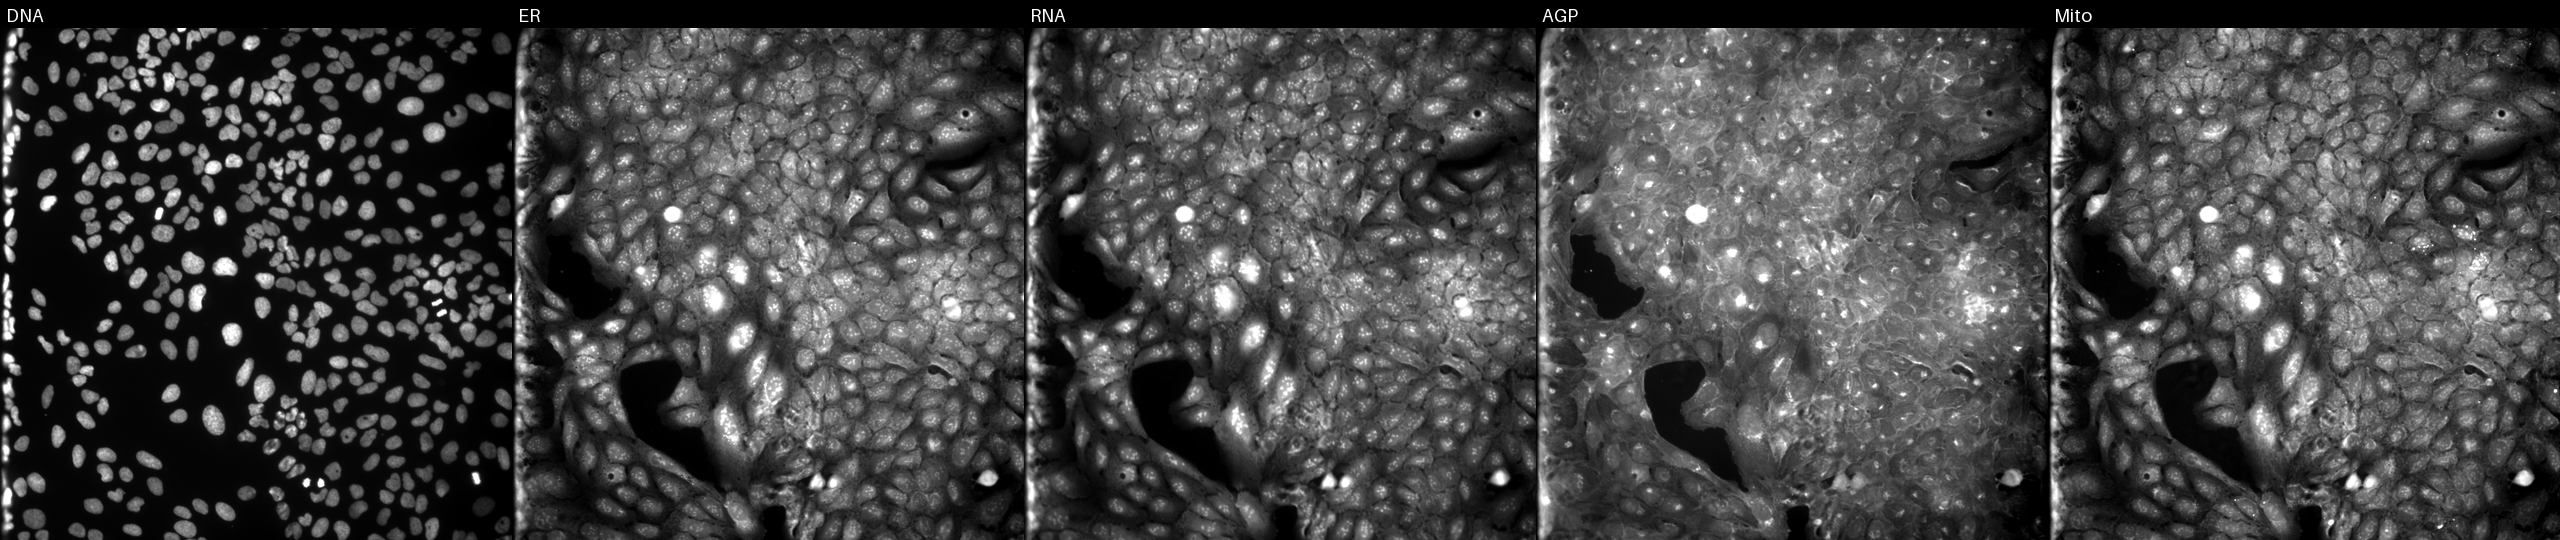
JUMP Cell Painting — COMPOUND plate. U2OS cells treated with a small-molecule compound (InChIKey WNJRWSXNVPJKPV-UHFFFAOYSA-N). Channels (left→right): Hoechst 33342, concanavalin A, SYTO 14, phalloidin and WGA, MitoTracker. Source 9, plate GR00003382, well K15.